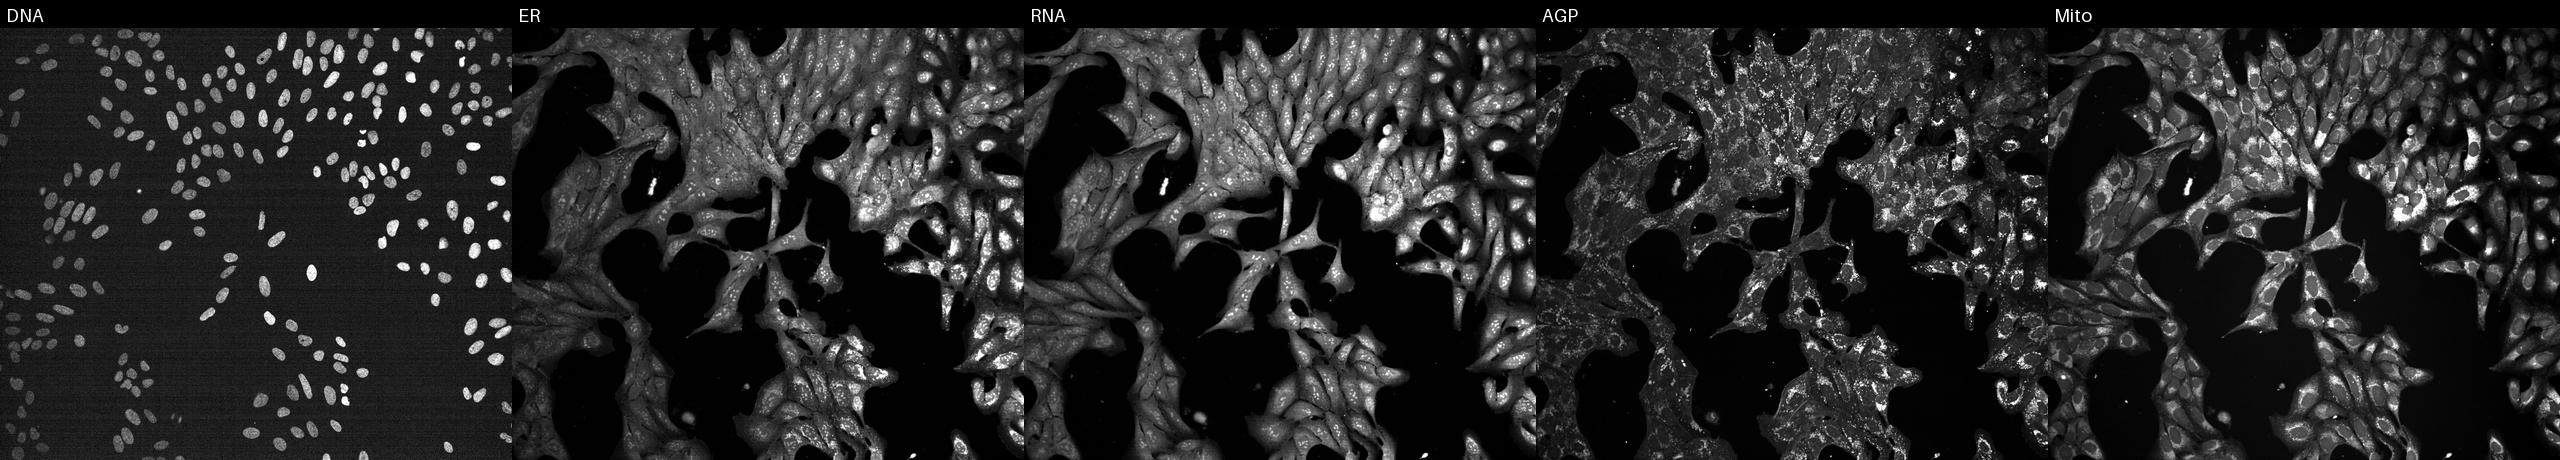
U2OS cells, Cell Painting assay, perturbed with a small-molecule compound (InChIKey CYYNMPPFEJPBJD-UHFFFAOYSA-N) (JUMP id JCP2022_014367). Panels show, left to right, DNA (nuclei); ER (endoplasmic reticulum); RNA (nucleoli and cytoplasmic RNA); AGP (actin cytoskeleton, Golgi, and plasma membrane); Mito (mitochondria). Each panel is percentile-stretched 16-bit fluorescence.